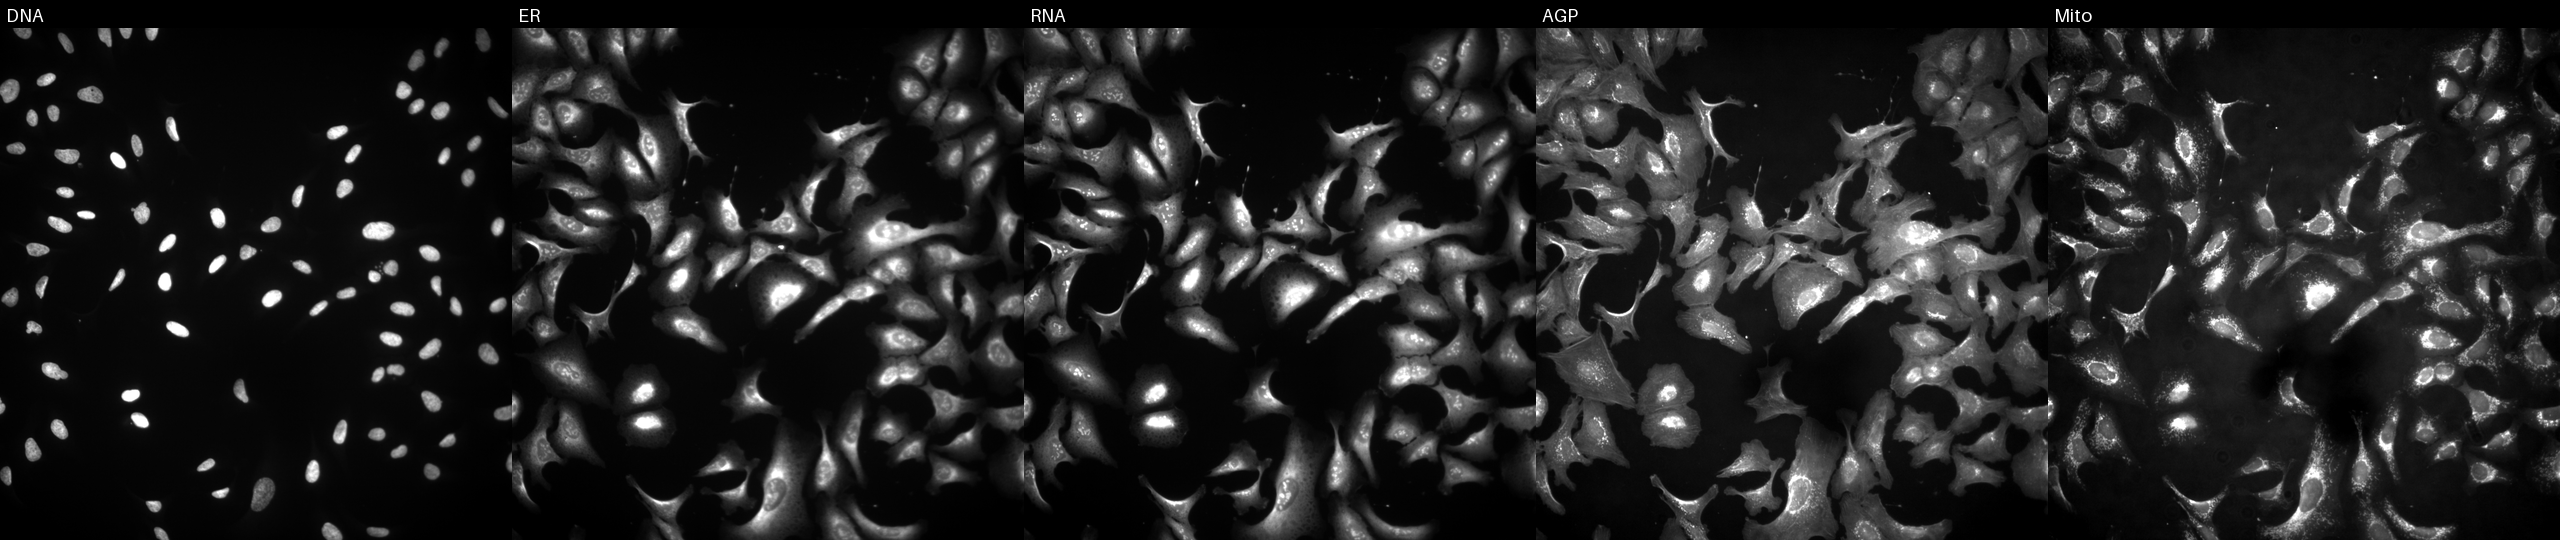
This image strip shows the five Cell Painting channels for a single field of U2OS cells overexpressing MTRR via ORF transduction. Channels (left→right): DNA (nuclei); ER (endoplasmic reticulum); RNA (nucleoli and cytoplasmic RNA); AGP (actin cytoskeleton, Golgi, and plasma membrane); Mito (mitochondria).